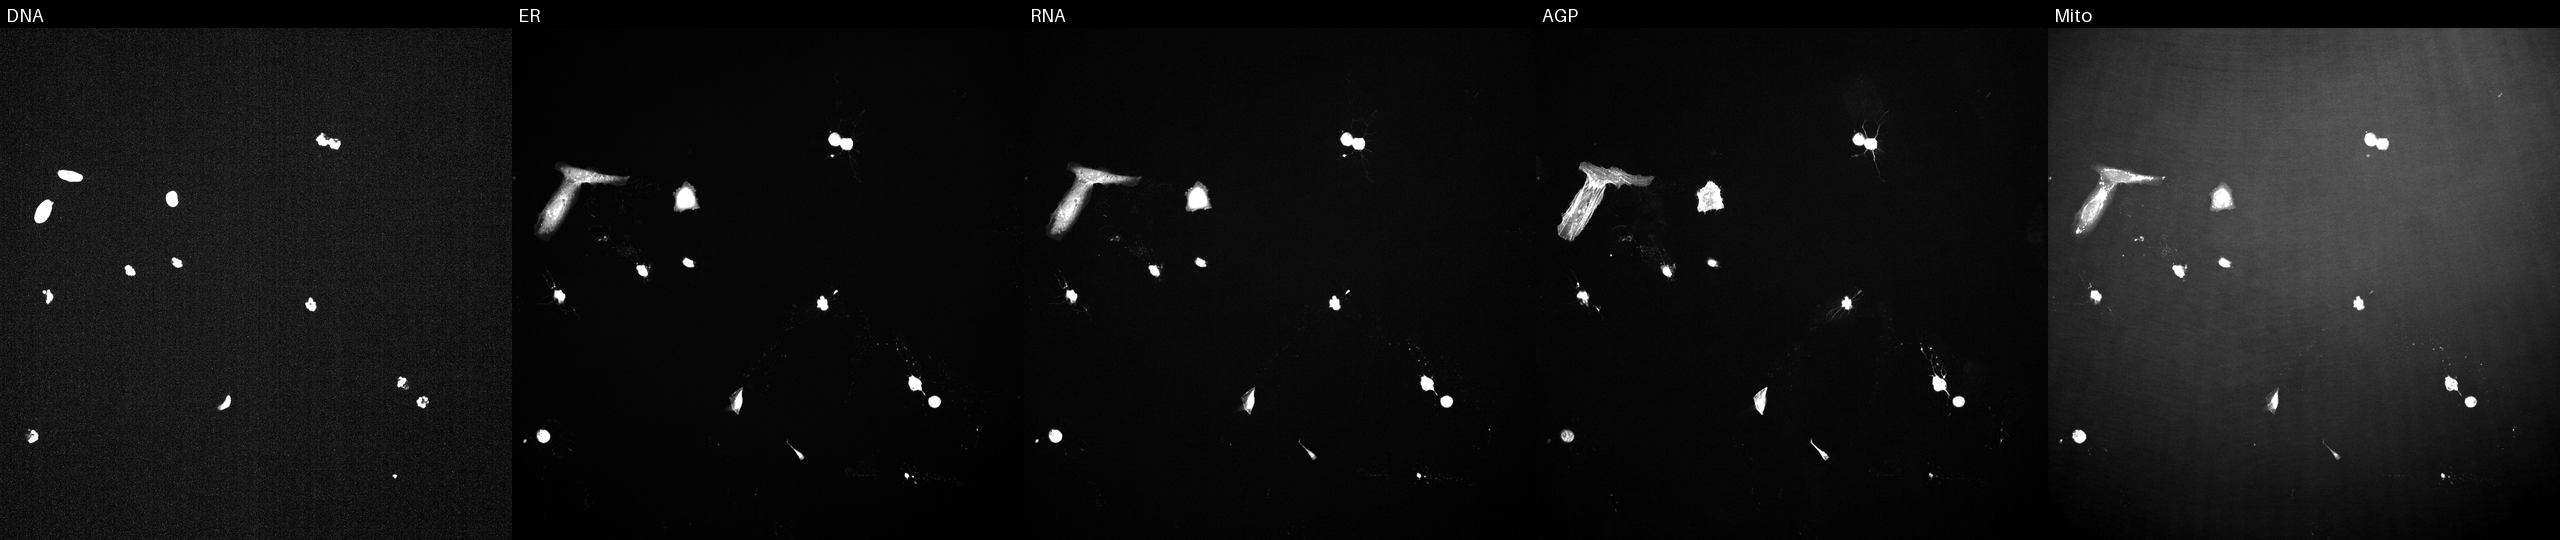
High-content fluorescence microscopy (Cell Painting). Cell line: U2OS. Perturbation: treated with a small-molecule compound (InChIKey HYFHYPWGAURHIV-UHFFFAOYSA-N) [SMILES: COC(=O)CC(O)(CCCC(C)(C)O)C(=O)OC1C(OC)=CC23CCCN2CCc2cc4c(cc2C13)OCO4] (JUMP id JCP2022_033400). The five panels, left to right, show DNA (nuclei); ER (endoplasmic reticulum); RNA (nucleoli and cytoplasmic RNA); AGP (actin cytoskeleton, Golgi, and plasma membrane); Mito (mitochondria). Source 2, plate 1053597936, well E10.